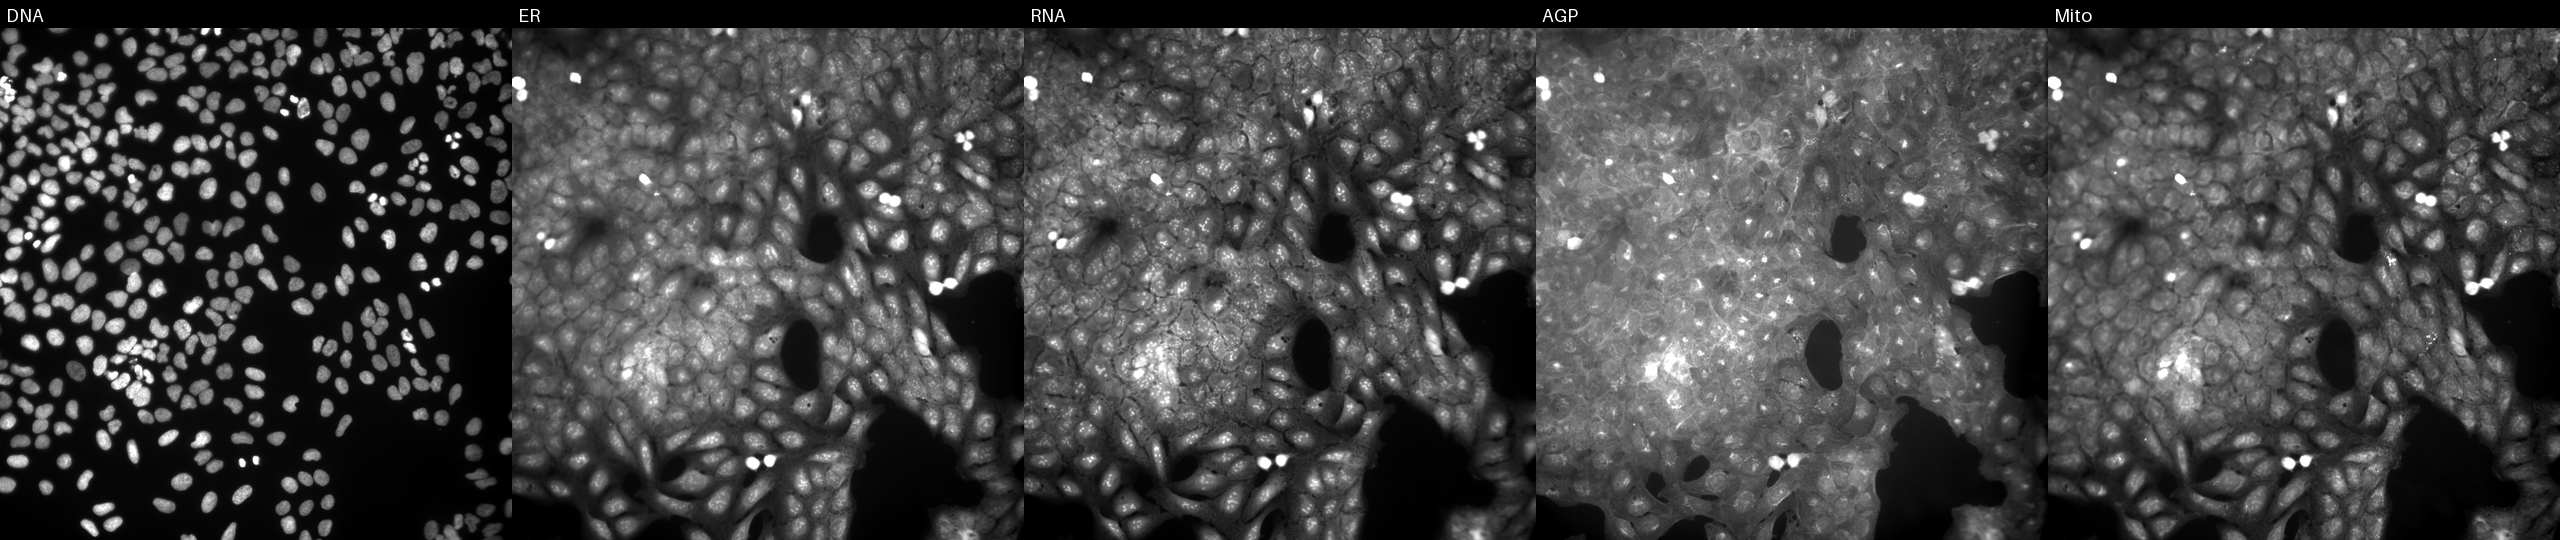
This image strip shows the five Cell Painting channels for a single field of U2OS cells treated with a small-molecule compound (InChIKey QZIGJPHBMDXUDU-UHFFFAOYSA-N). From left to right: DNA, ER, RNA, AGP, and Mito.